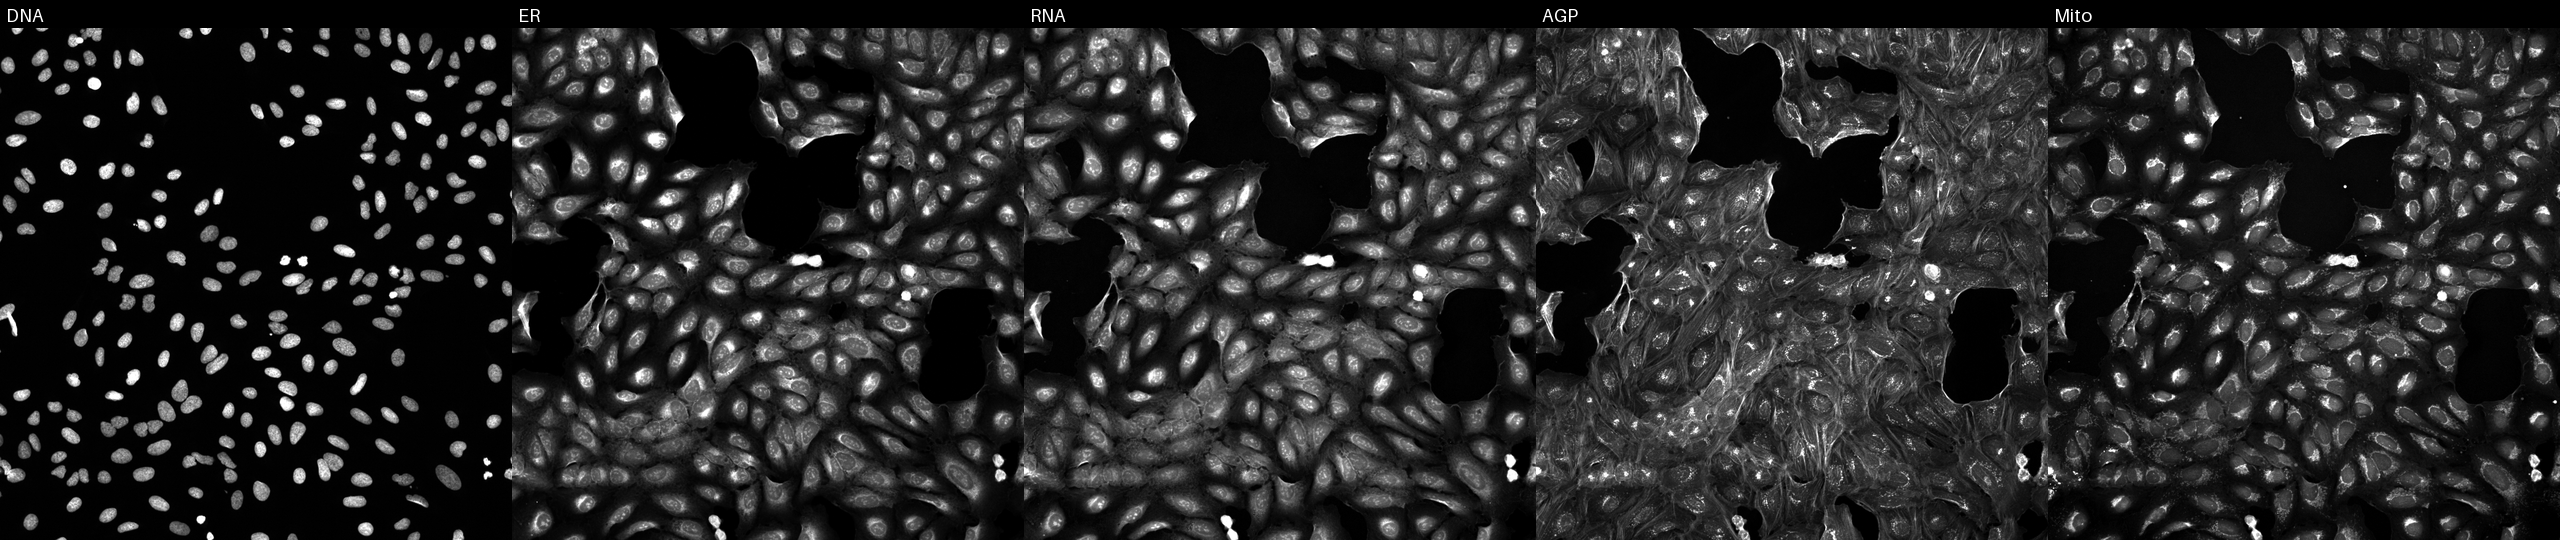
High-content fluorescence microscopy (Cell Painting). Cell line: U2OS. Perturbation: perturbed with a small-molecule compound (InChIKey VUIRVWPJNKZOSS-UHFFFAOYSA-N). Channels (left→right): DNA (nuclei); ER (endoplasmic reticulum); RNA (nucleoli and cytoplasmic RNA); AGP (actin cytoskeleton, Golgi, and plasma membrane); Mito (mitochondria). Source 5, plate ACPJUM051, well D15.